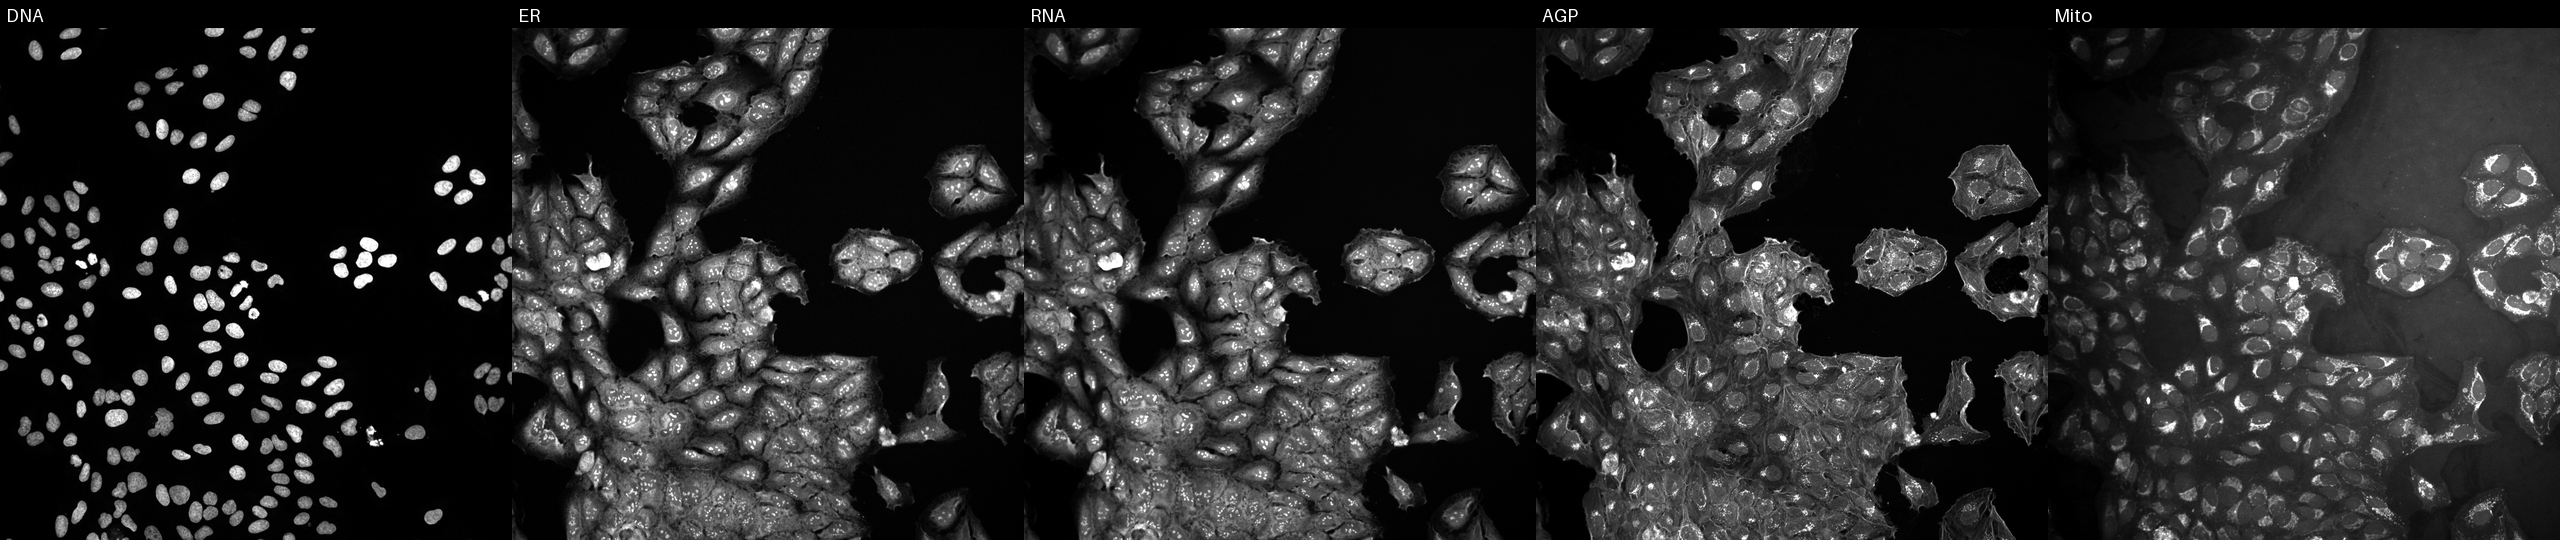
Five-channel Cell Painting image of U2OS cells treated with a small-molecule compound (InChIKey DTSFIFCHLCWAGQ-UHFFFAOYSA-N) (JUMP id JCP2022_018163). The five panels, left to right, show DNA (nuclei); ER (endoplasmic reticulum); RNA (nucleoli and cytoplasmic RNA); AGP (actin cytoskeleton, Golgi, and plasma membrane); Mito (mitochondria). Source 10, plate Dest210531-152149, well O22.